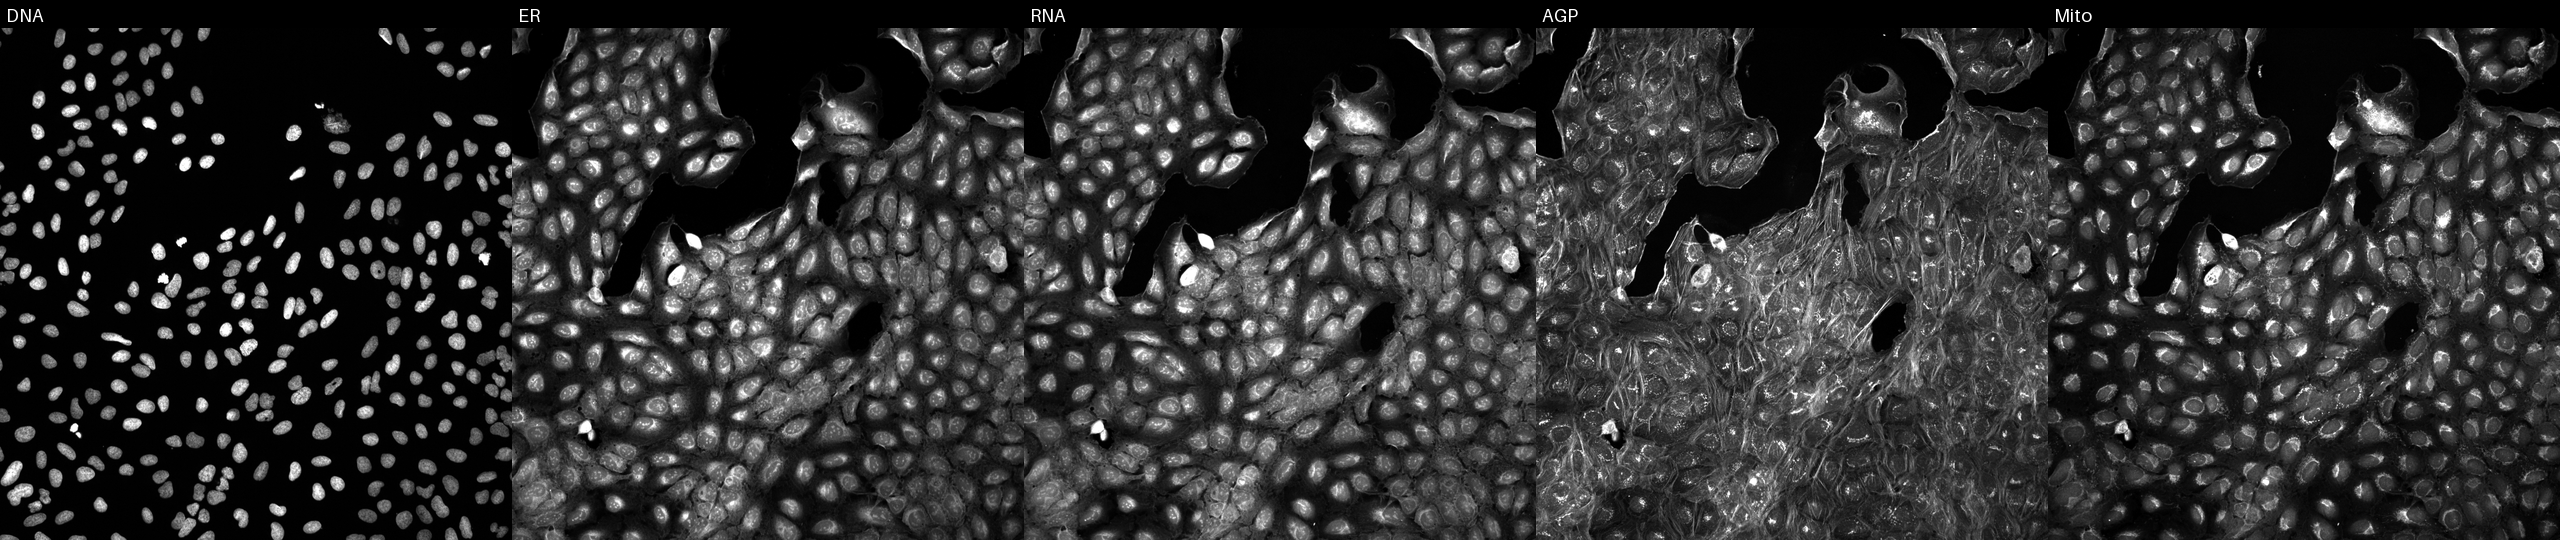
High-content fluorescence microscopy (Cell Painting). Cell line: U2OS. Perturbation: treated with a small-molecule compound (InChIKey FEDXTAGHAAYFJR-UHFFFAOYSA-N). The five panels, left to right, show DNA, ER, RNA, AGP, and Mito.